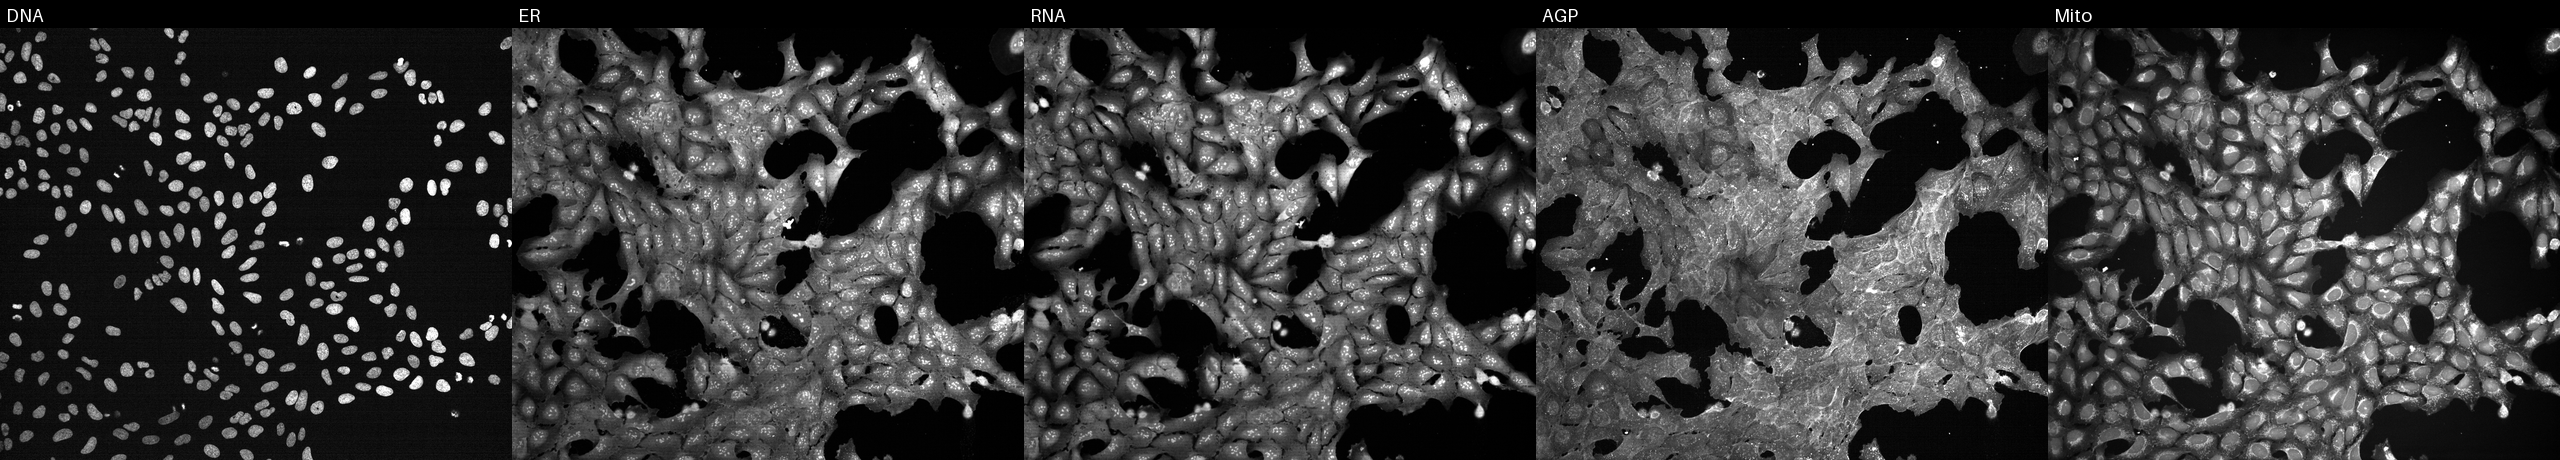
Five-channel Cell Painting image of U2OS cells treated with DMSO vehicle only (negative control). From left to right: Hoechst 33342, concanavalin A, SYTO 14, phalloidin and WGA, MitoTracker.